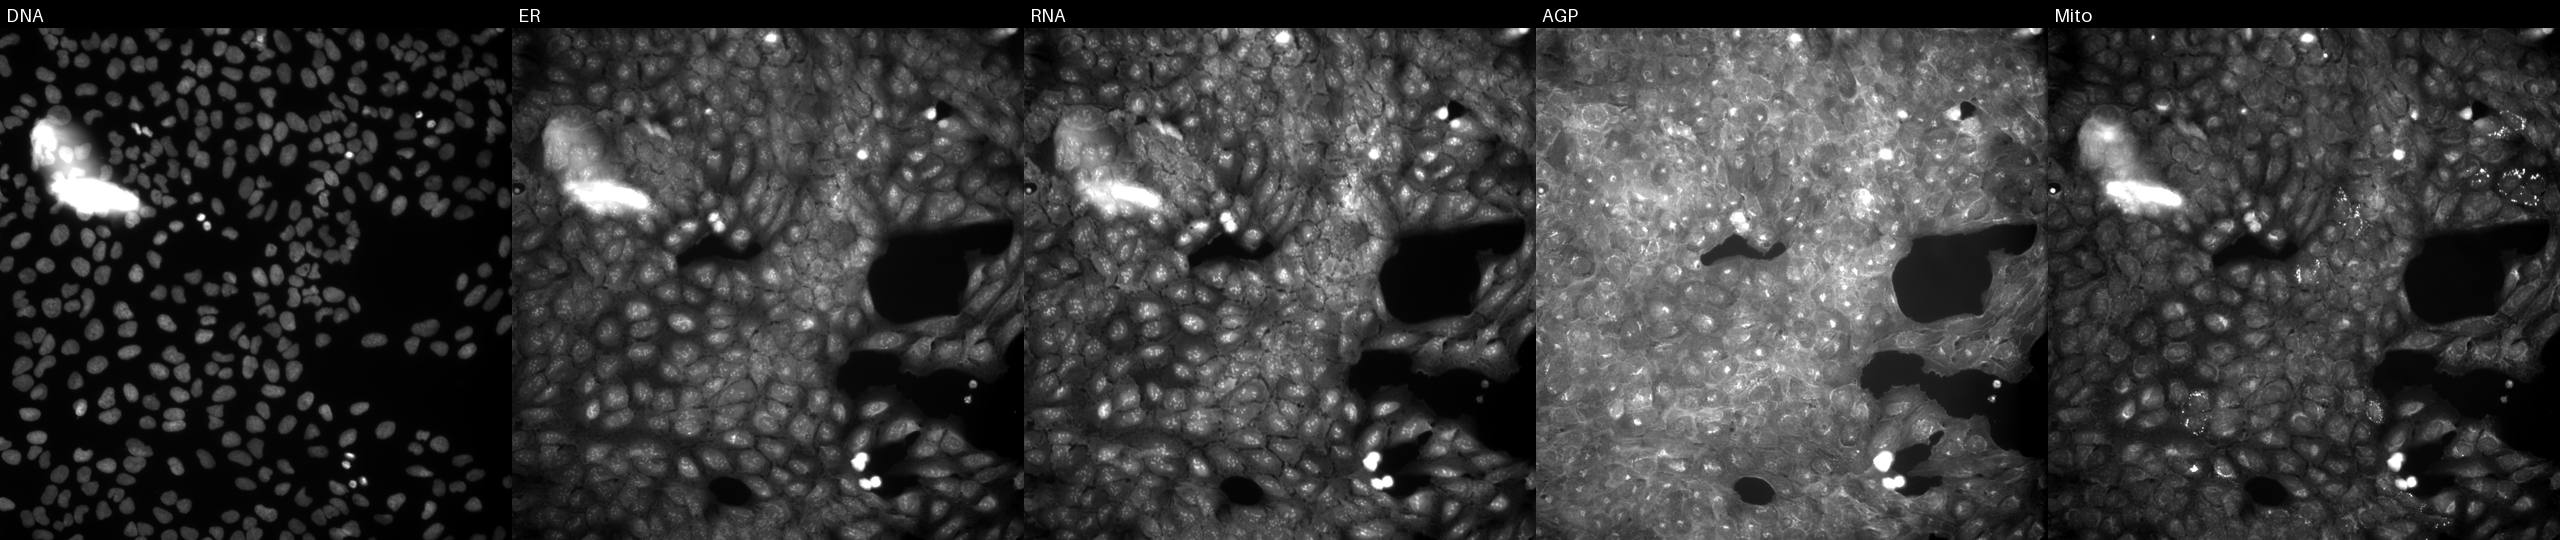
High-content fluorescence microscopy (Cell Painting). Cell line: U2OS. Perturbation: treated with a small-molecule compound. Channels (left→right): DNA, ER, RNA, AGP, and Mito.